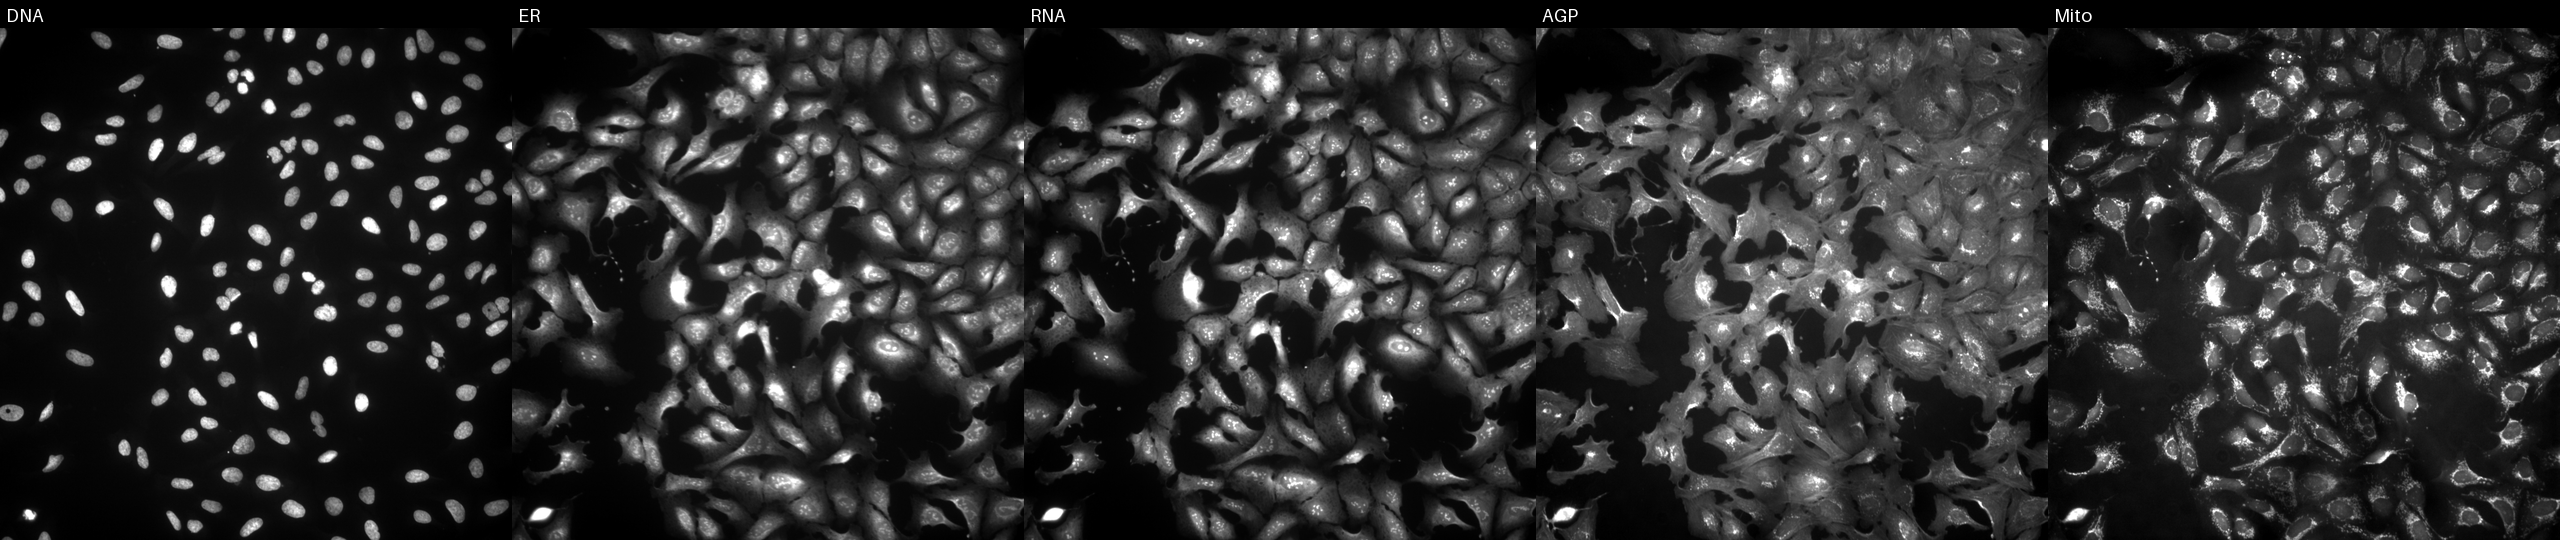
JUMP Cell Painting — ORF plate. U2OS cells with DPEP1 overexpressed (ORF). From left to right: DNA (nuclei); ER (endoplasmic reticulum); RNA (nucleoli and cytoplasmic RNA); AGP (actin cytoskeleton, Golgi, and plasma membrane); Mito (mitochondria).